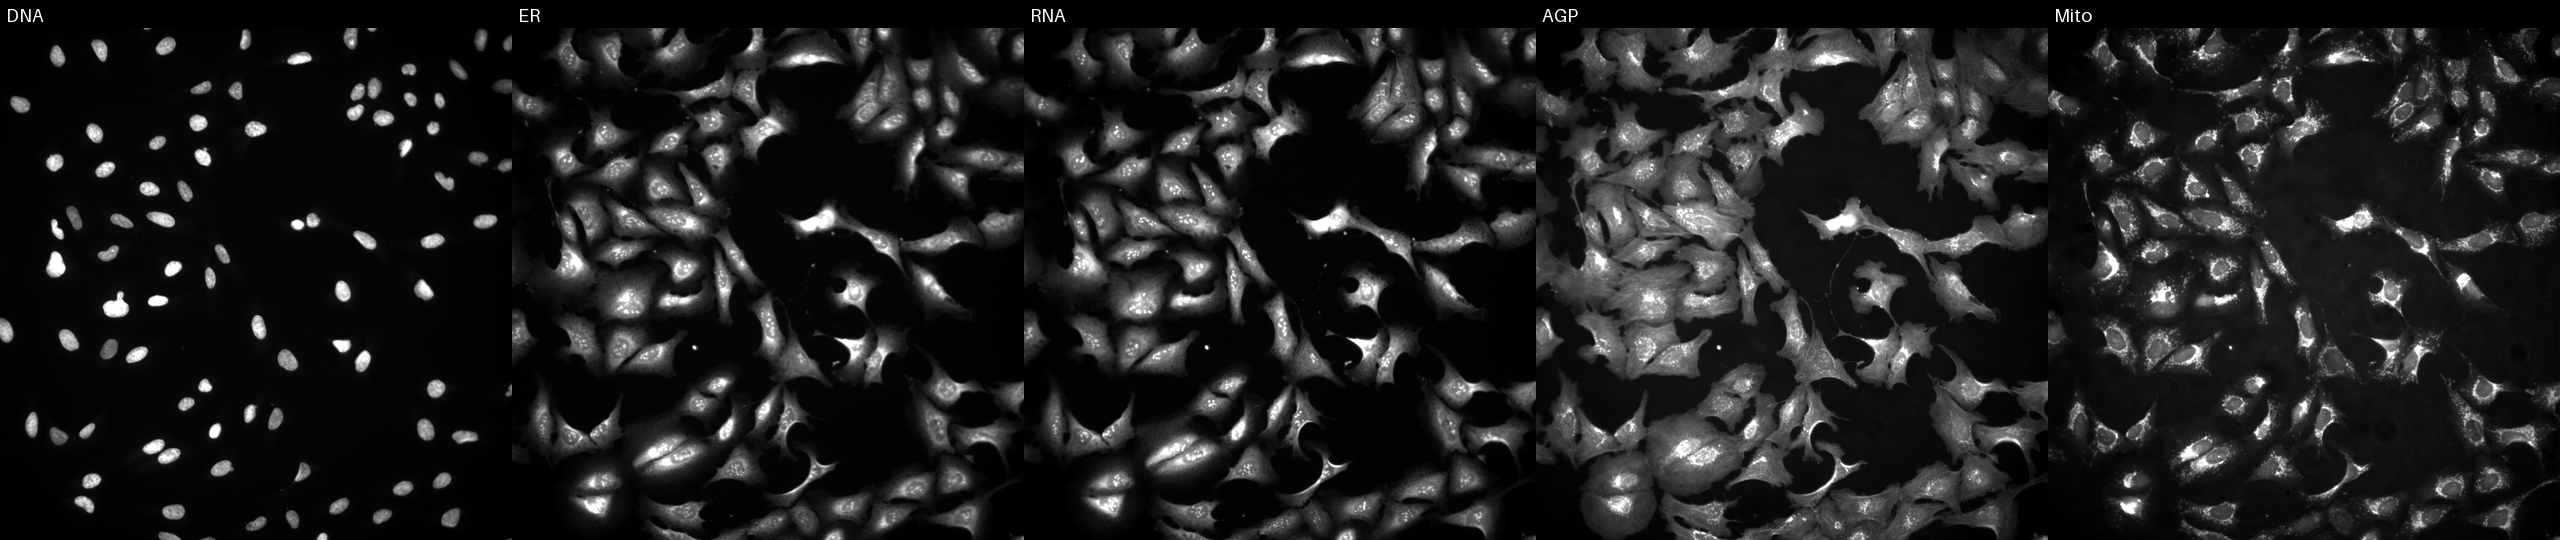
Channels (left→right): DNA (nuclei); ER (endoplasmic reticulum); RNA (nucleoli and cytoplasmic RNA); AGP (actin cytoskeleton, Golgi, and plasma membrane); Mito (mitochondria). U2OS osteosarcoma cells with CCDC51 overexpressed (ORF) (JUMP id JCP2022_911746). Cell Painting assay, JUMP-CP dataset.